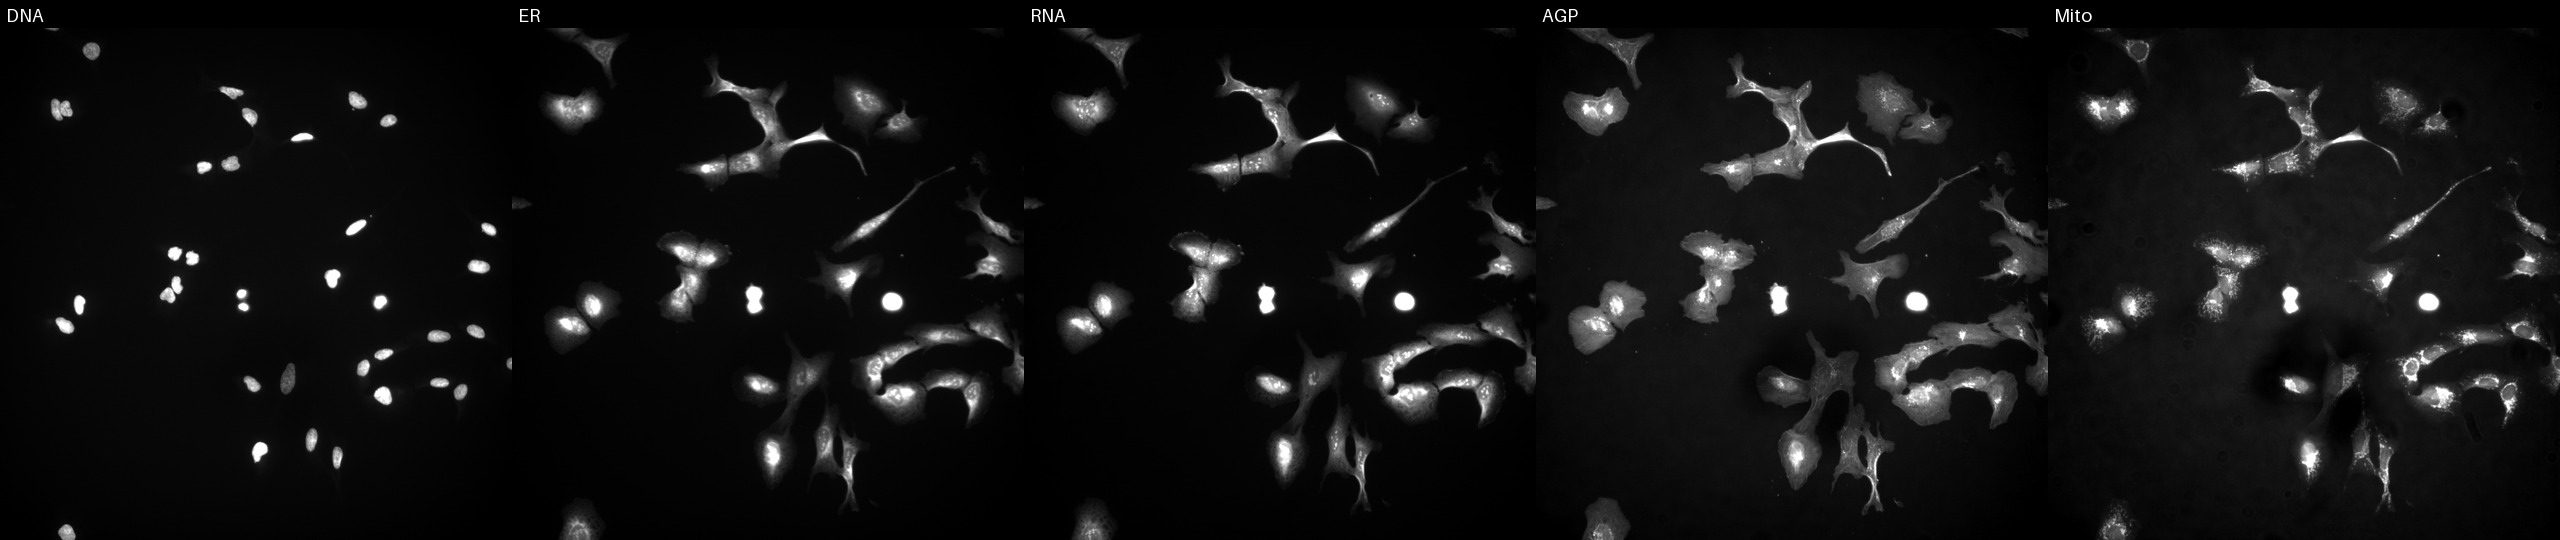
U2OS cells, Cell Painting assay, in an empty control well (no perturbation). Channels (left→right): DNA, ER, RNA, AGP, and Mito. Each panel is percentile-stretched 16-bit fluorescence.